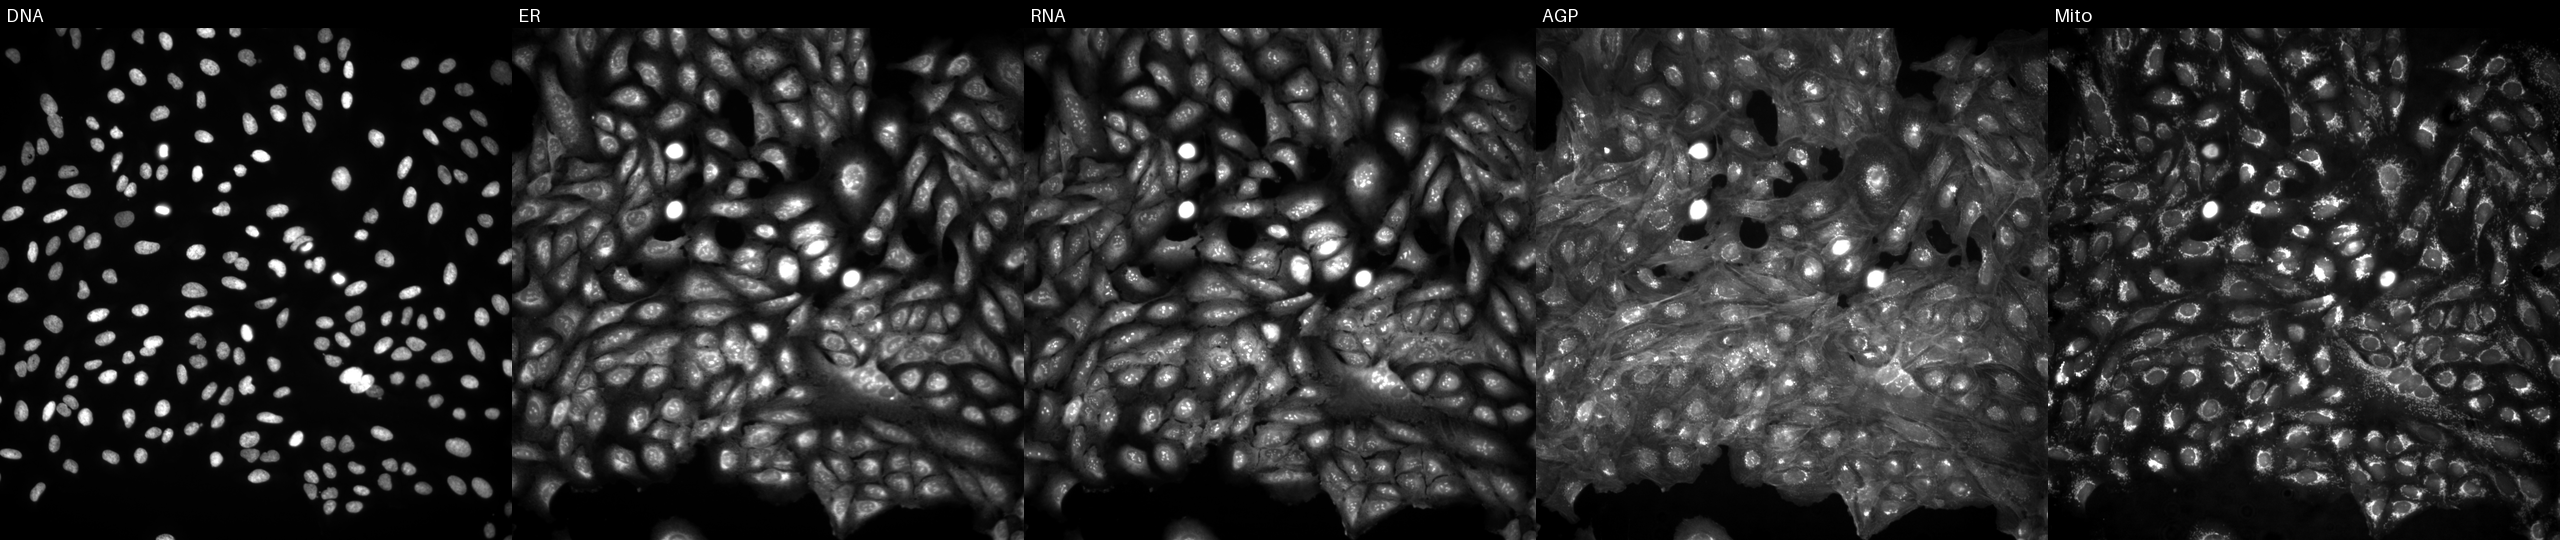
Channels (left→right): Hoechst 33342, concanavalin A, SYTO 14, phalloidin and WGA, MitoTracker. U2OS osteosarcoma cells in an empty control well (no perturbation). Cell Painting assay, JUMP-CP dataset.